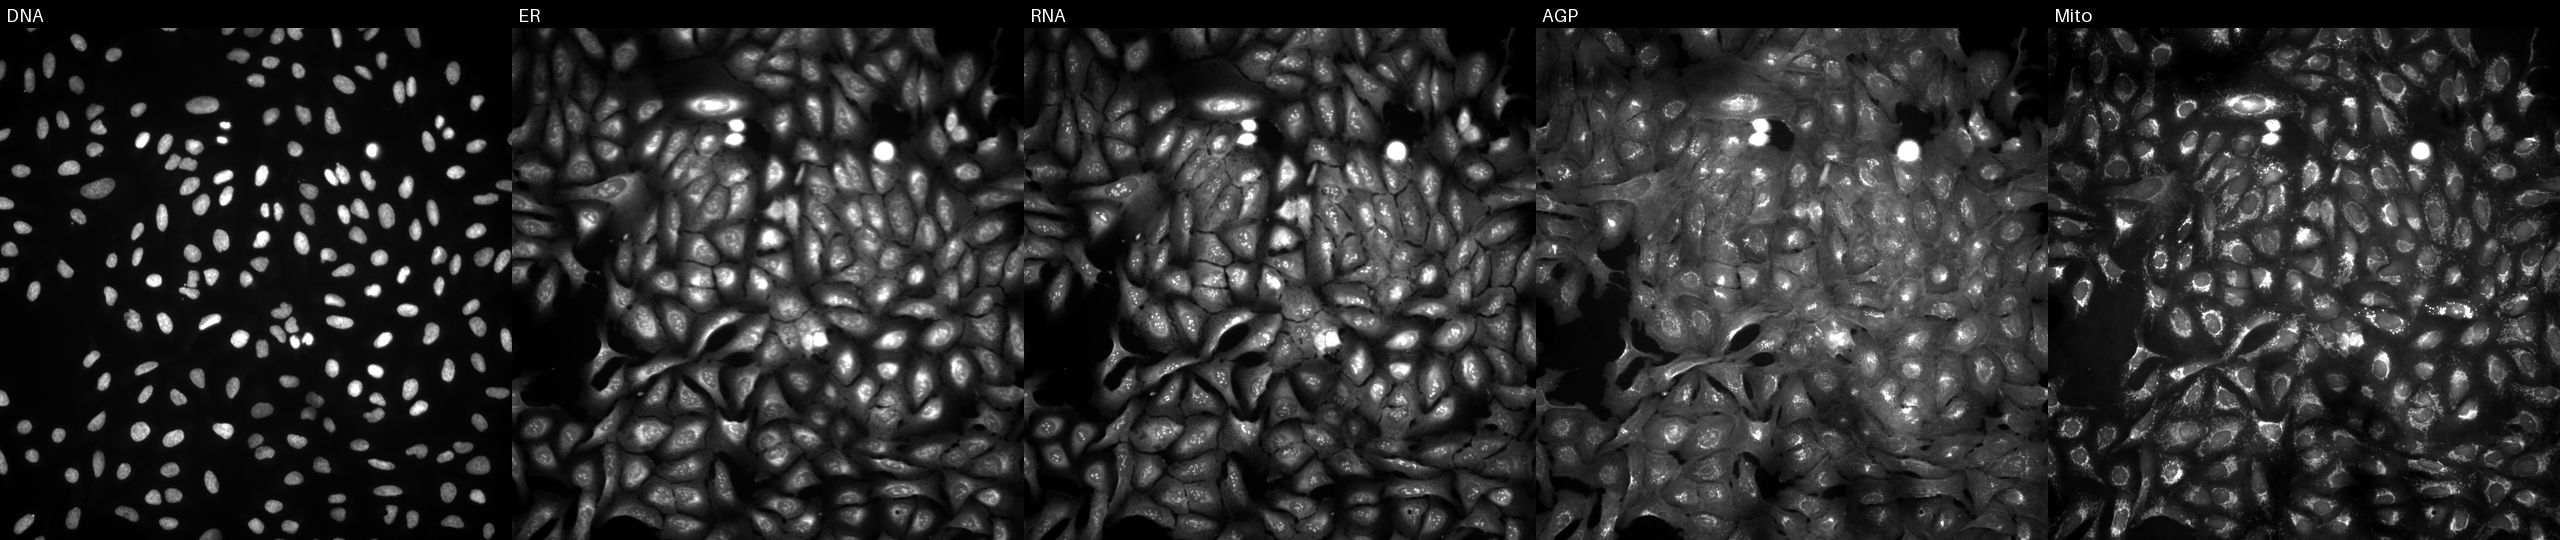
Five-channel Cell Painting image of U2OS cells overexpressing XLOC_l2_015578 via ORF transduction (JUMP id JCP2022_912818). Panels show, left to right, DNA, ER, RNA, AGP, and Mito.